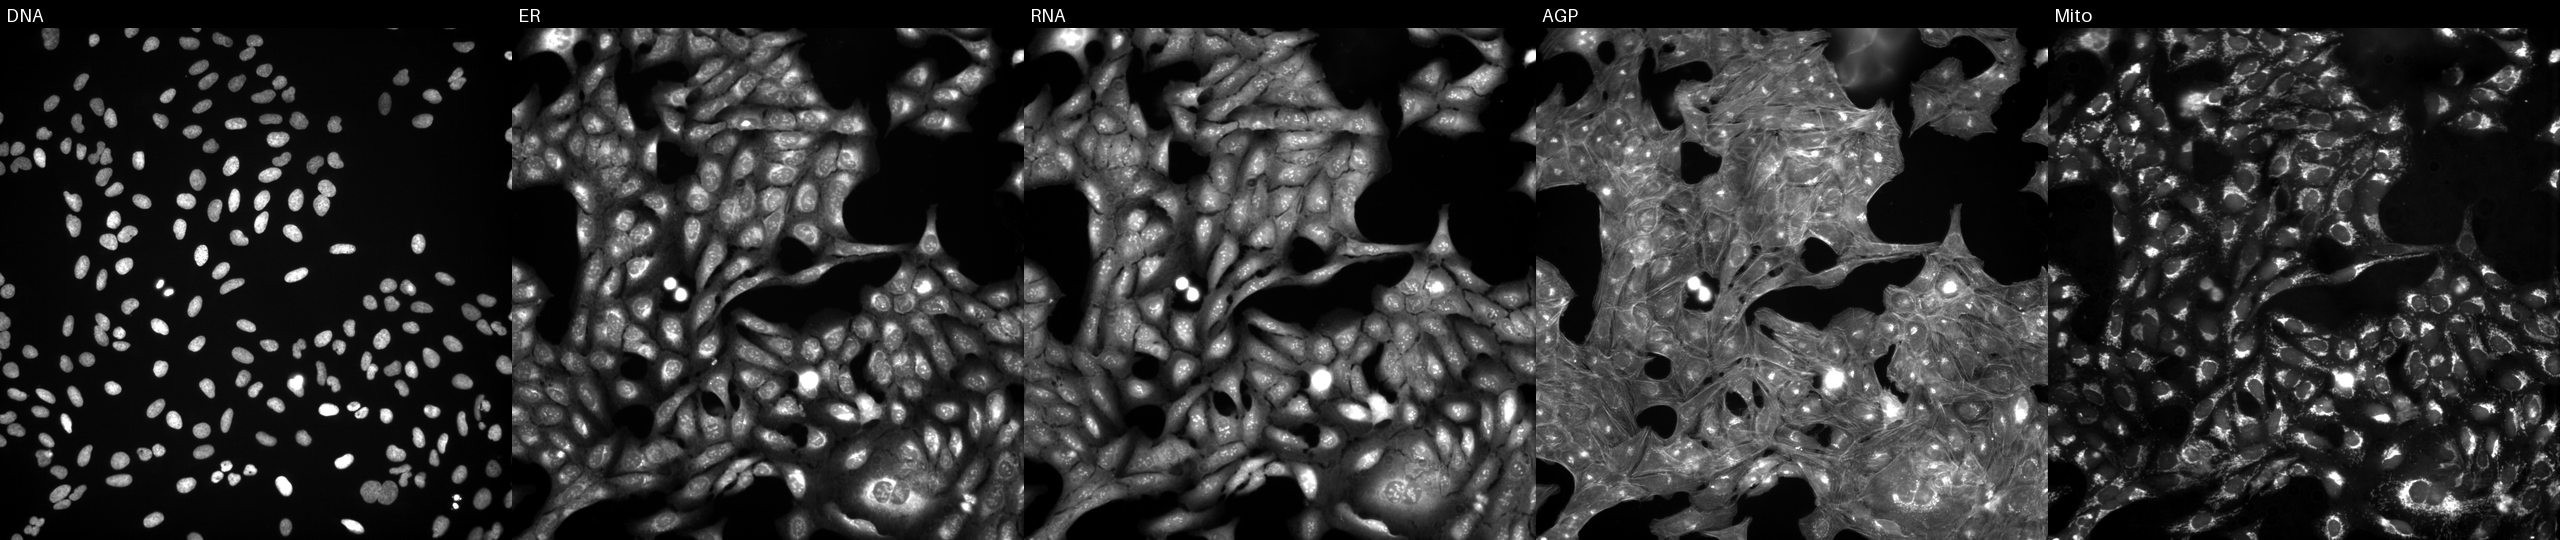
JUMP Cell Painting — TARGET2 plate. U2OS cells perturbed with a small-molecule compound (InChIKey SNICXCGAKADSCV-UHFFFAOYSA-N) (JUMP id JCP2022_084364). Panels show, left to right, Hoechst 33342, concanavalin A, SYTO 14, phalloidin and WGA, MitoTracker.